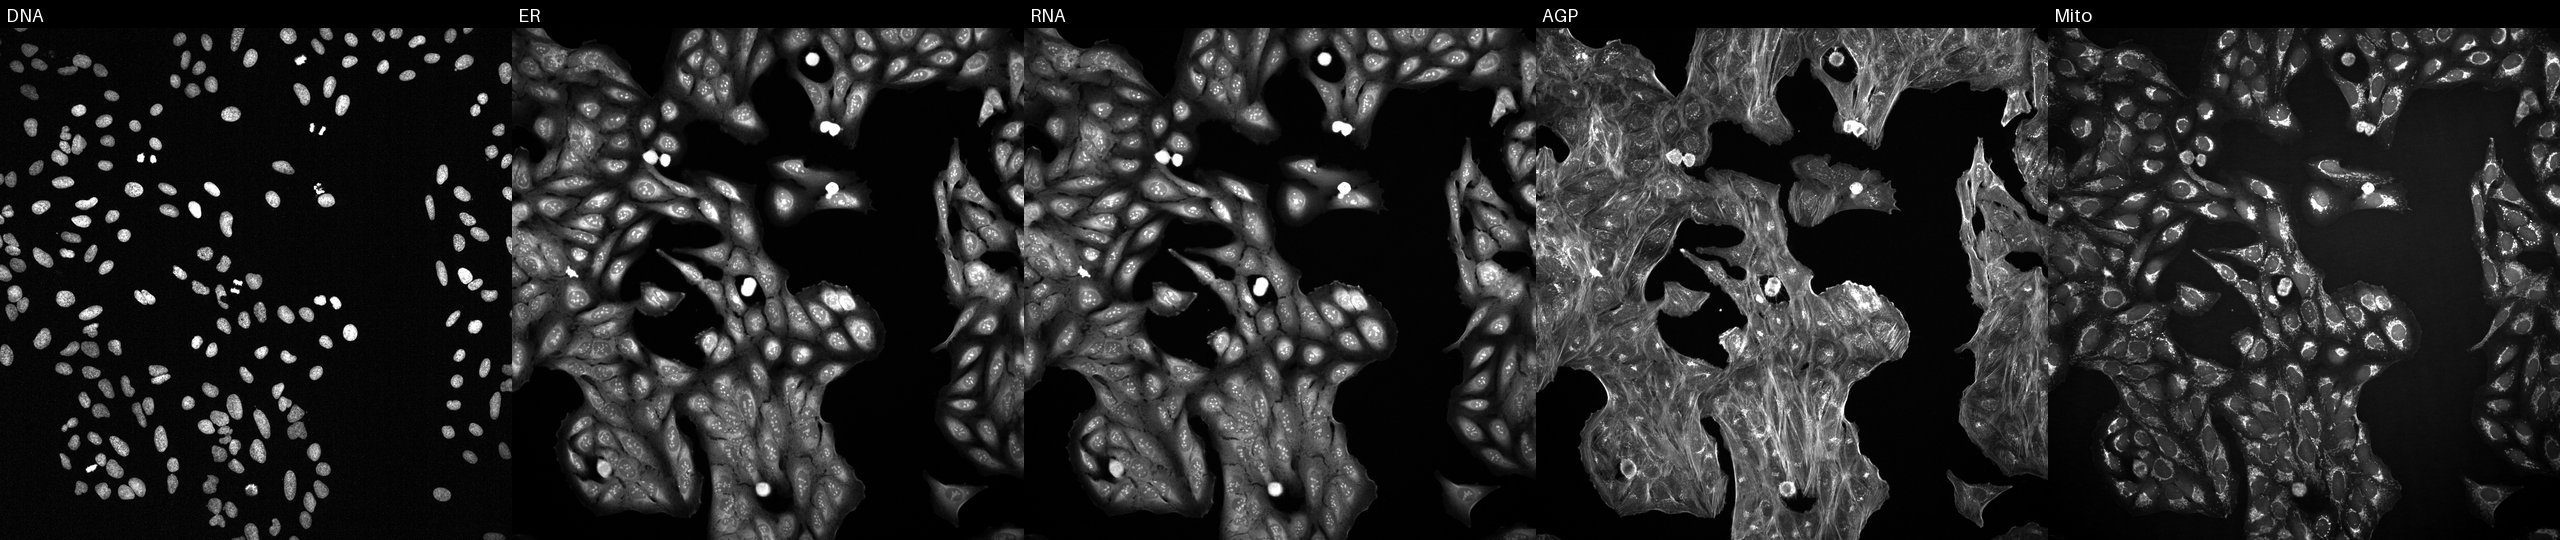
High-content fluorescence microscopy (Cell Painting). Cell line: U2OS. Perturbation: treated with a small-molecule compound (InChIKey NGTDJJKTGRNNAU-UHFFFAOYSA-N). The five panels, left to right, show DNA (nuclei); ER (endoplasmic reticulum); RNA (nucleoli and cytoplasmic RNA); AGP (actin cytoskeleton, Golgi, and plasma membrane); Mito (mitochondria). Source 2, plate 1053600674, well J16.